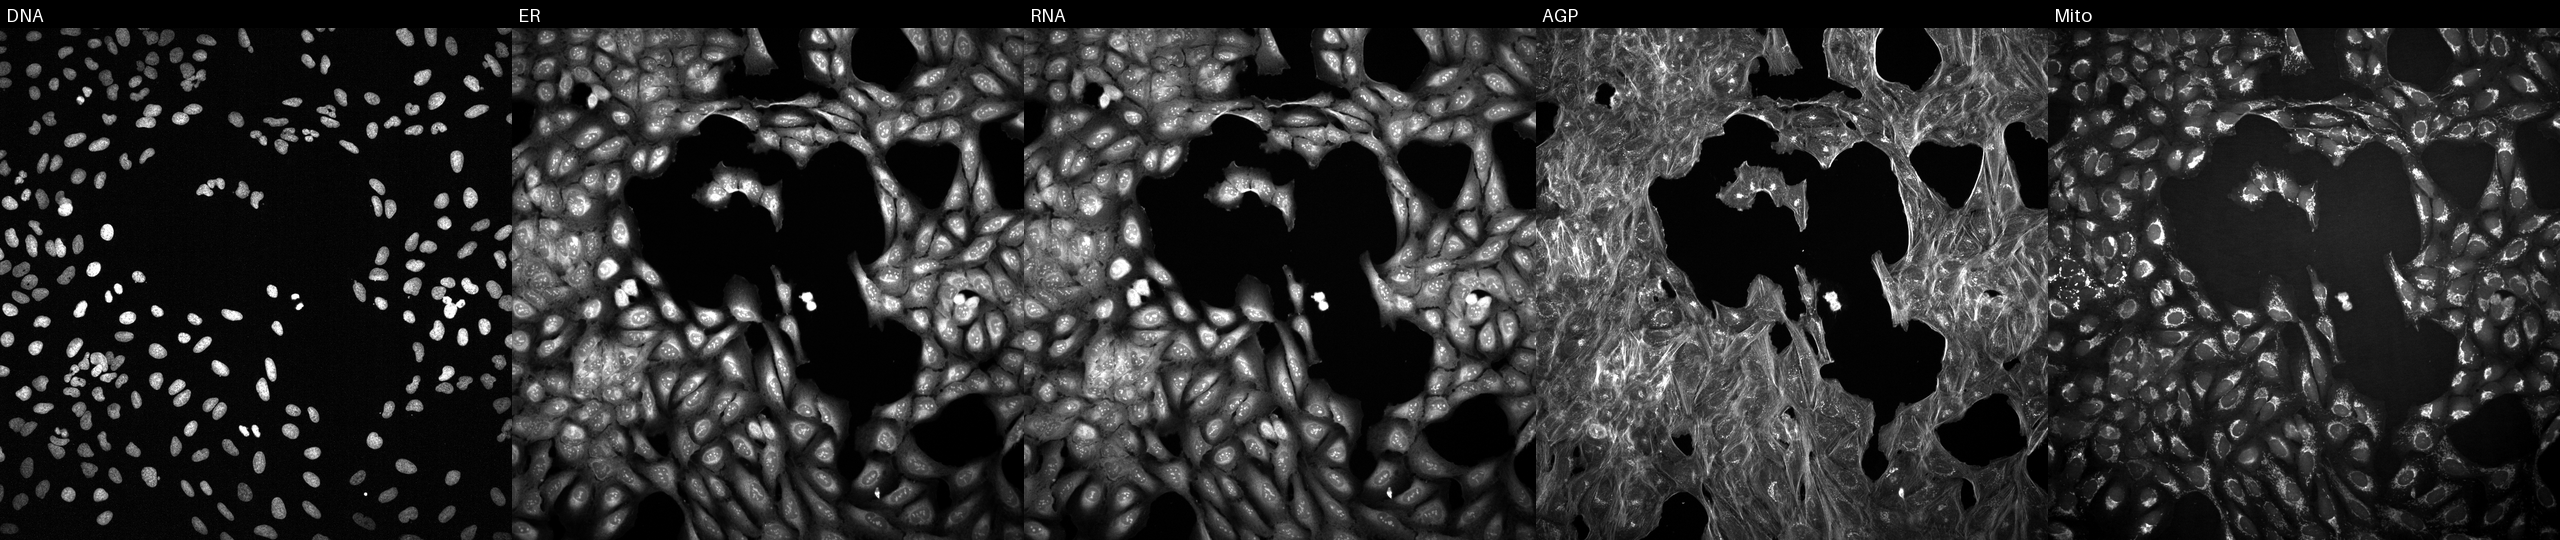
JUMP Cell Painting — TARGET2 plate. U2OS cells treated with DMSO vehicle only (negative control). The five panels, left to right, show DNA, ER, RNA, AGP, and Mito.